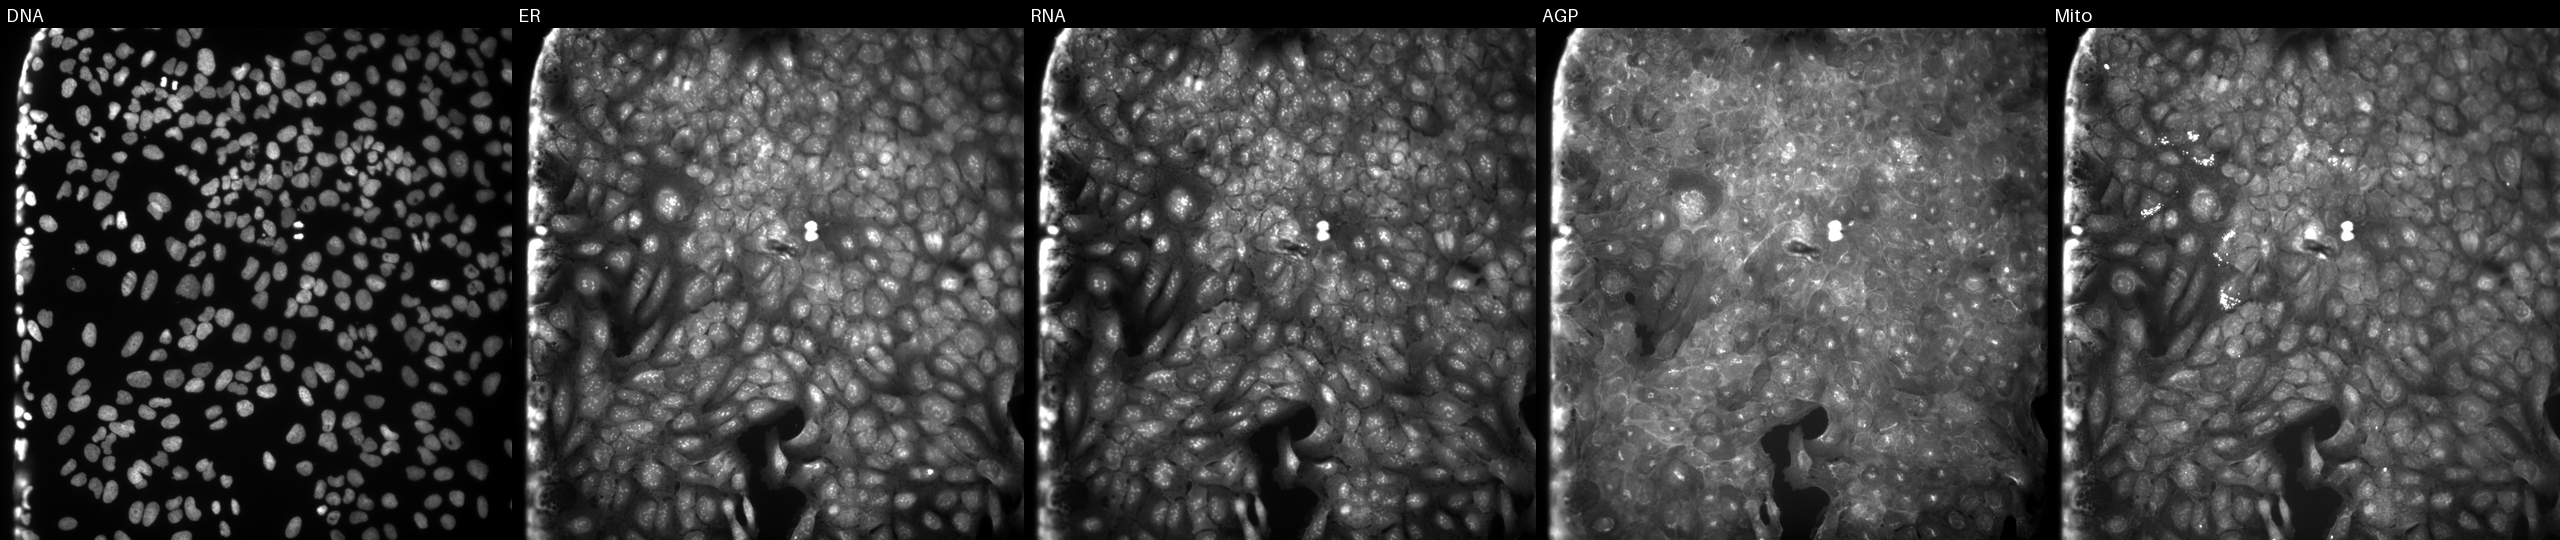
This image strip shows the five Cell Painting channels for a single field of U2OS cells perturbed with a small-molecule compound [SMILES: O=C(NC(=S)Nc1ccc([N+](=O)[O-])cc1)c1ccco1] (JUMP id JCP2022_065289). From left to right: DNA (nuclei); ER (endoplasmic reticulum); RNA (nucleoli and cytoplasmic RNA); AGP (actin cytoskeleton, Golgi, and plasma membrane); Mito (mitochondria).